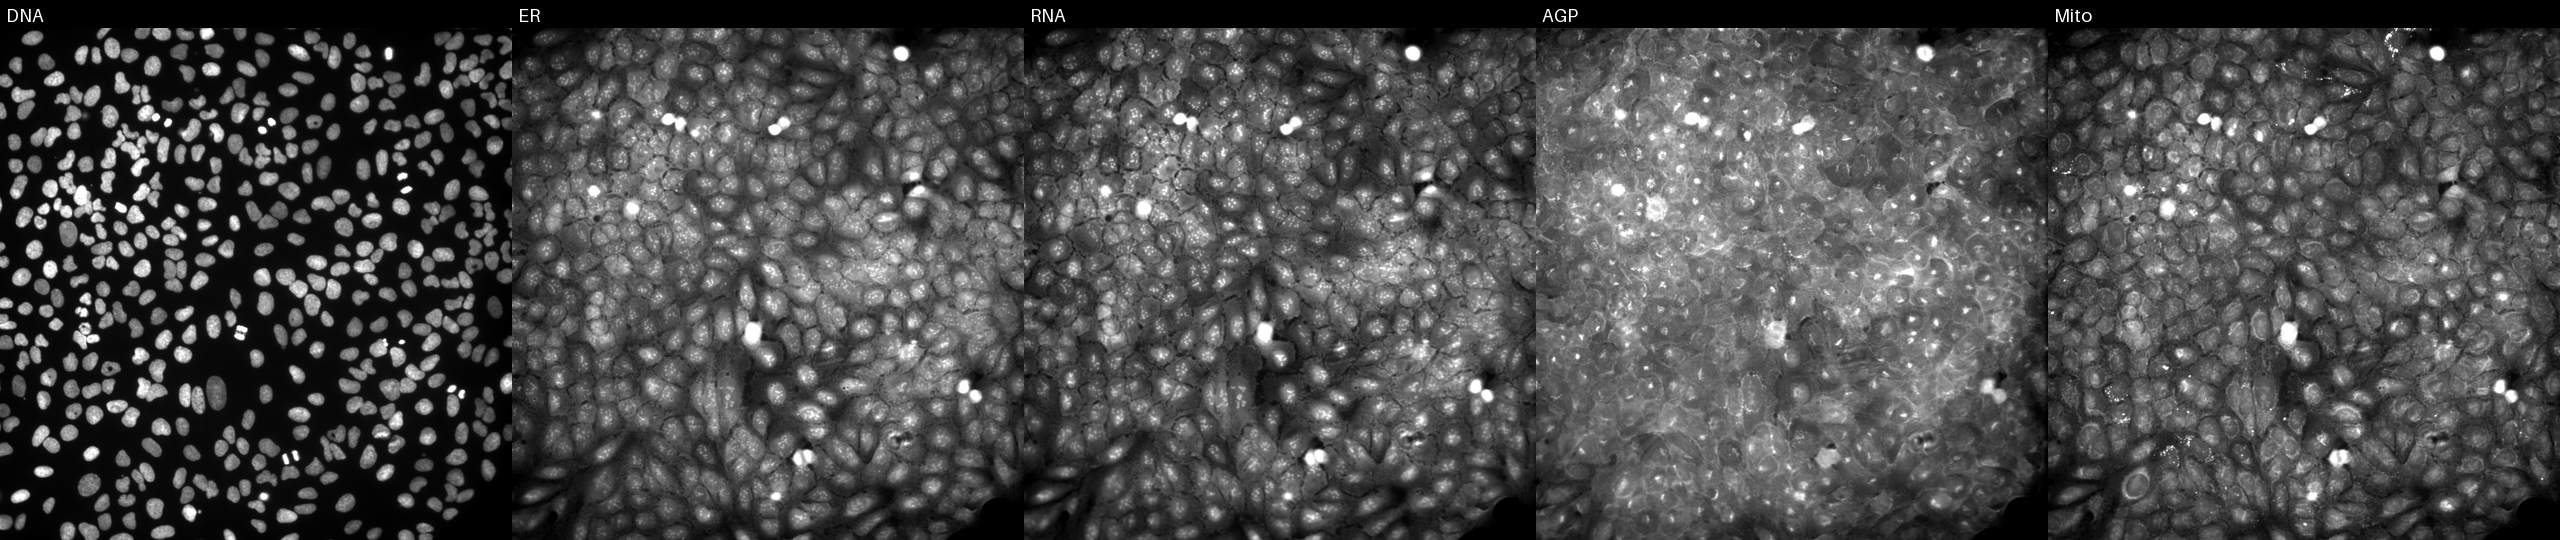
This image strip shows the five Cell Painting channels for a single field of U2OS cells perturbed with a small-molecule compound (InChIKey SPXOYBFUFDNGEZ-UHFFFAOYSA-N) [SMILES: O=C(CN(Cc1ccccc1)S(=O)(=O)c1ccc(Br)cc1)NCC1CCCO1] (JUMP id JCP2022_084854). From left to right: Hoechst 33342, concanavalin A, SYTO 14, phalloidin and WGA, MitoTracker.